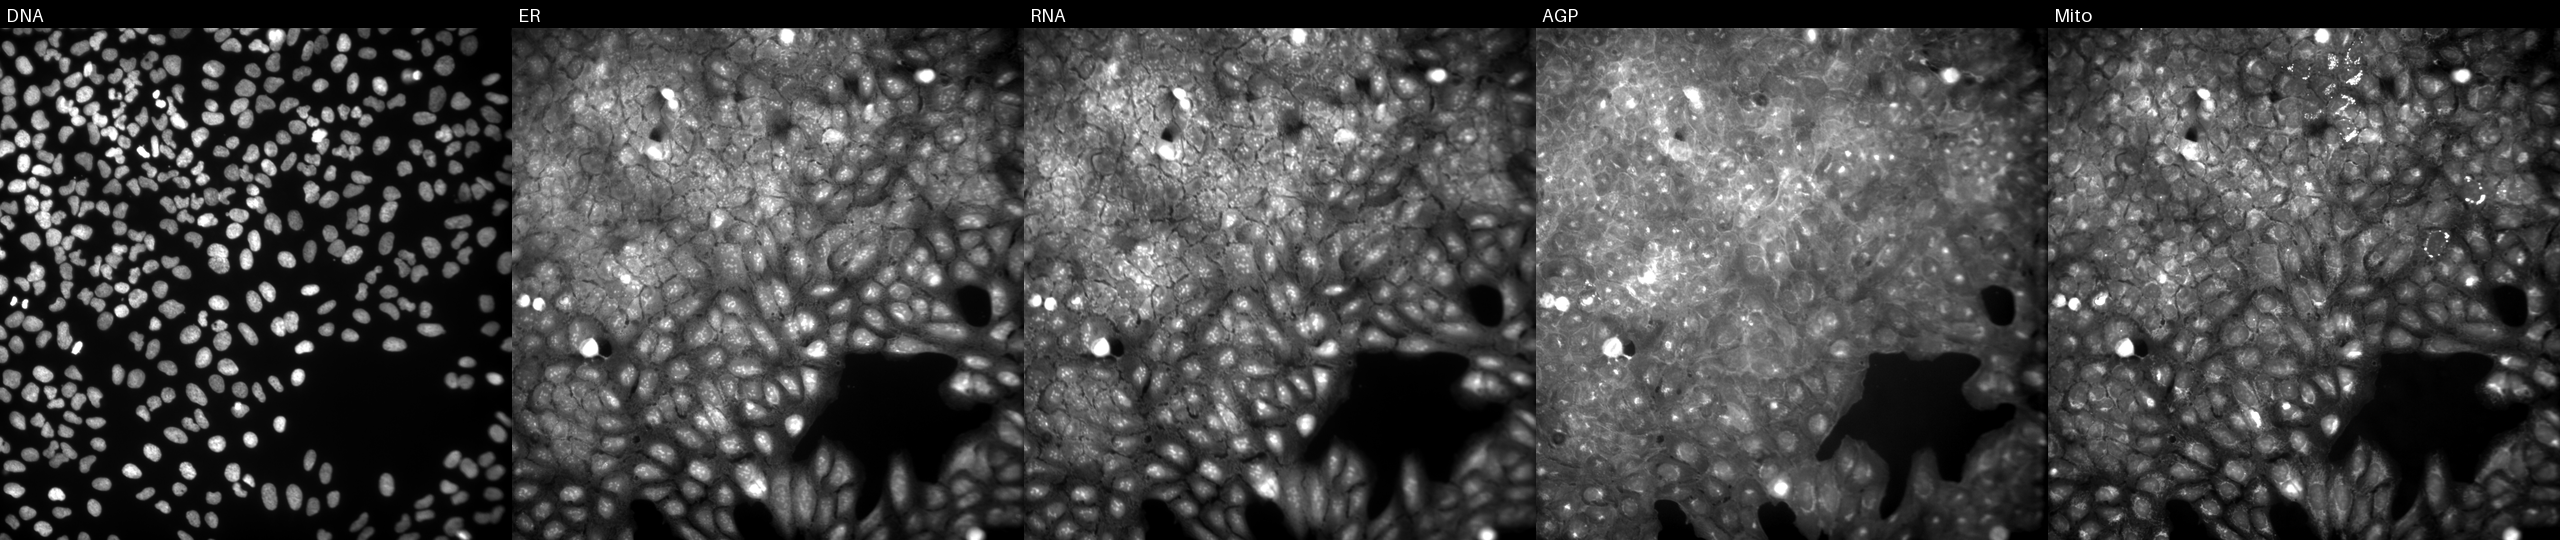
Panels show, left to right, Hoechst 33342, concanavalin A, SYTO 14, phalloidin and WGA, MitoTracker. U2OS osteosarcoma cells exposed to DMSO alone as a negative control. Cell Painting assay, JUMP-CP dataset. Source 9, plate GR00003381, well Q47.